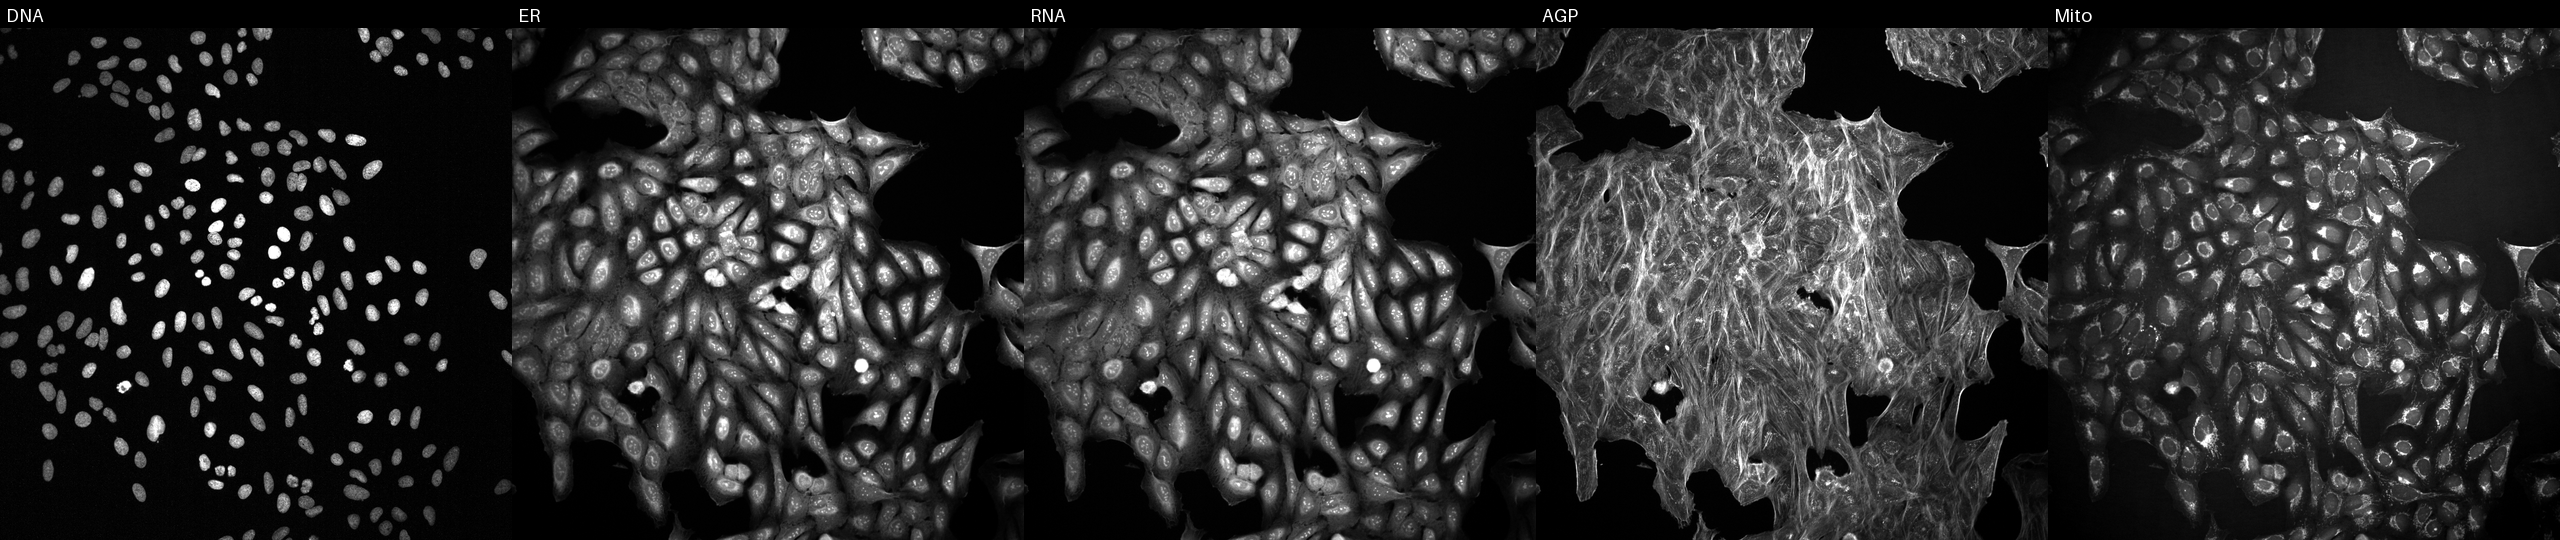
This image strip shows the five Cell Painting channels for a single field of U2OS cells exposed to the positive-control compound aloxistatin. The five panels, left to right, show DNA, ER, RNA, AGP, and Mito.